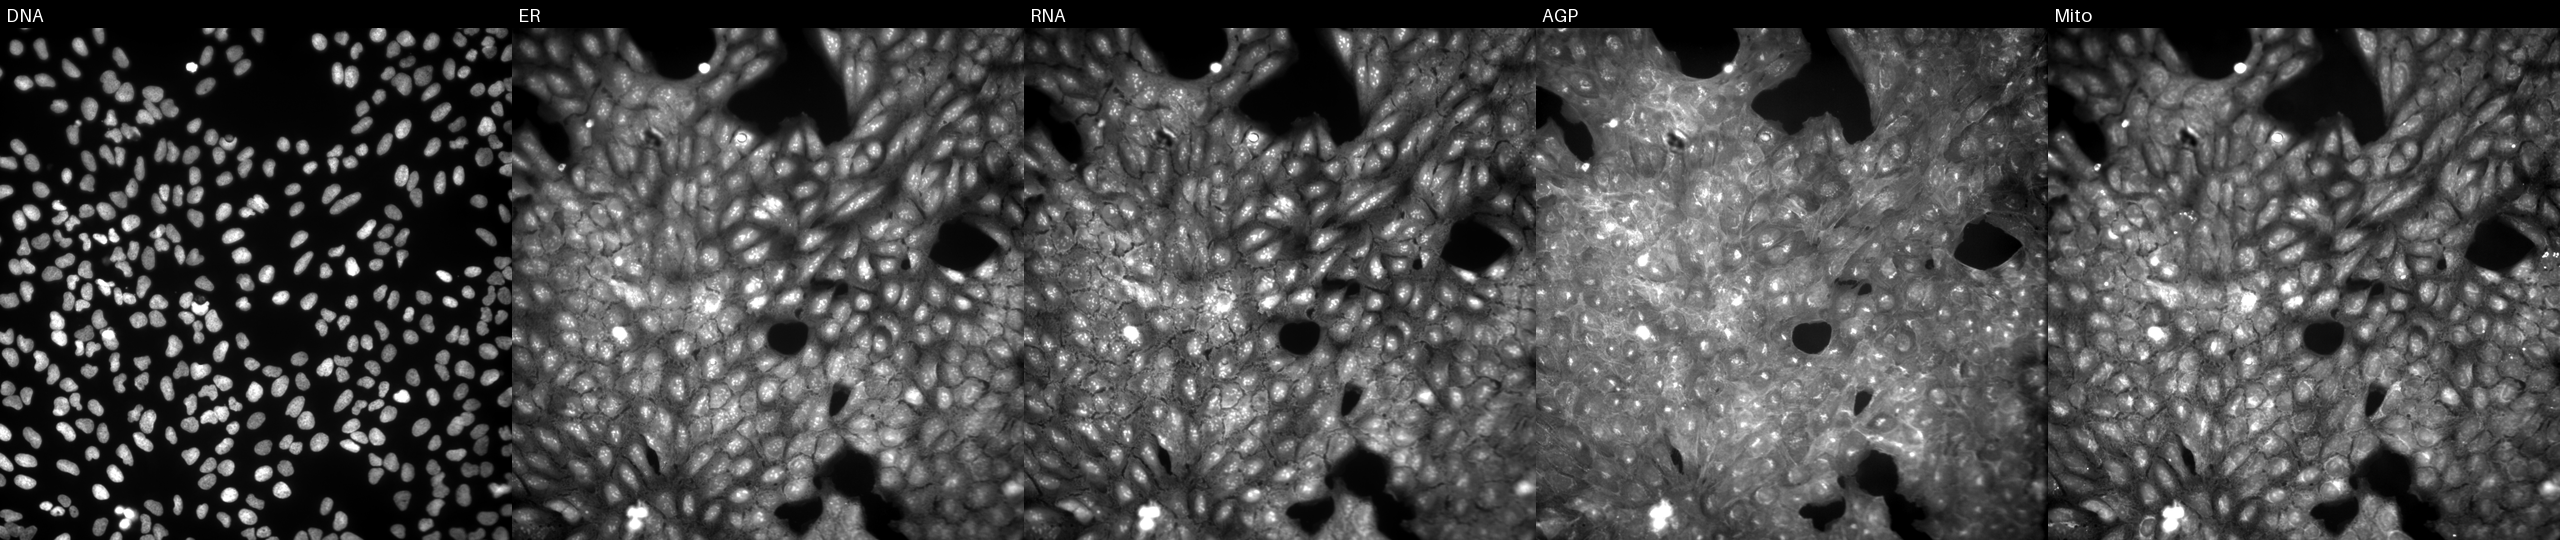
Panels show, left to right, DNA (nuclei); ER (endoplasmic reticulum); RNA (nucleoli and cytoplasmic RNA); AGP (actin cytoskeleton, Golgi, and plasma membrane); Mito (mitochondria). U2OS osteosarcoma cells perturbed with a small-molecule compound (InChIKey MKGMVICRGSWZJS-UHFFFAOYSA-N) (JUMP id JCP2022_054697). Cell Painting assay, JUMP-CP dataset.